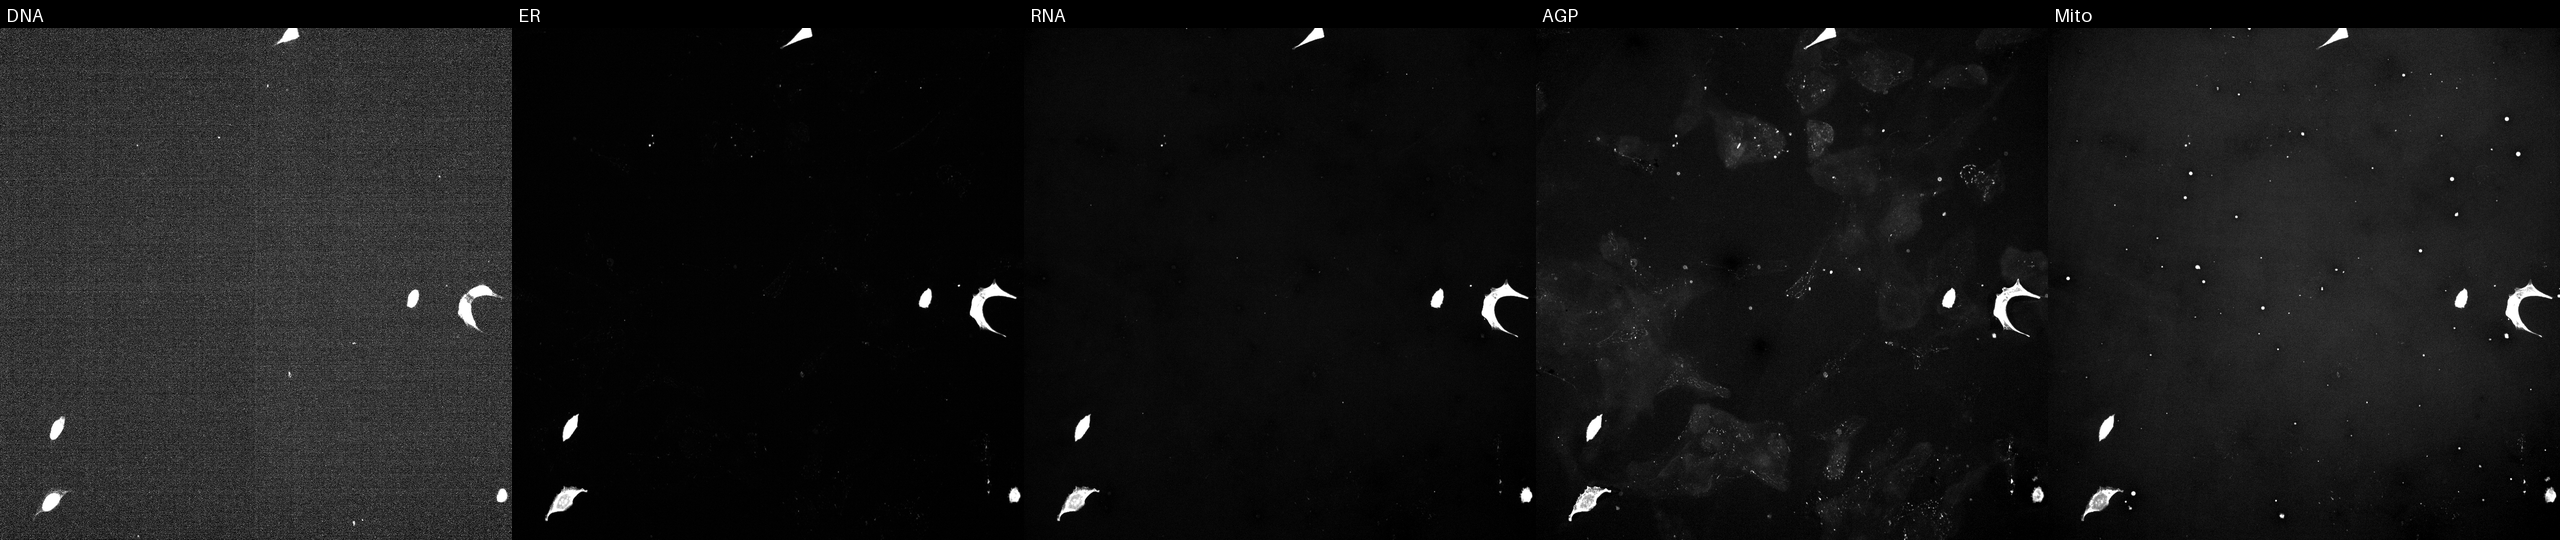
Panels show, left to right, DNA (nuclei); ER (endoplasmic reticulum); RNA (nucleoli and cytoplasmic RNA); AGP (actin cytoskeleton, Golgi, and plasma membrane); Mito (mitochondria). U2OS osteosarcoma cells exposed to a small-molecule compound (InChIKey SOOPLNPQGWJZHY-UHFFFAOYSA-N) (JUMP id JCP2022_084606). Cell Painting assay, JUMP-CP dataset.